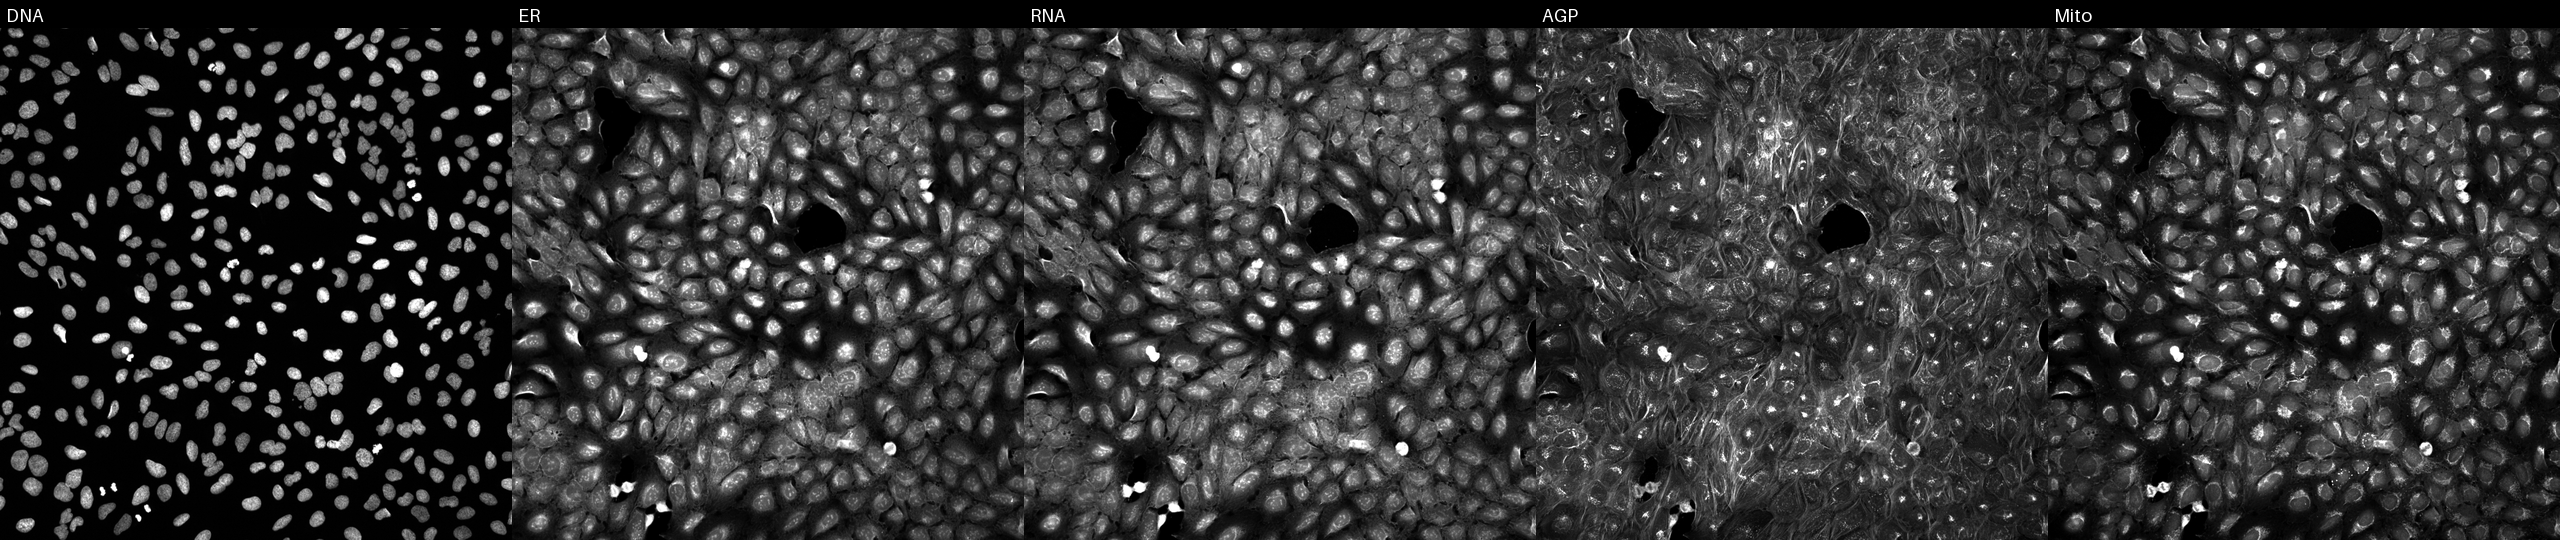
This image strip shows the five Cell Painting channels for a single field of U2OS cells perturbed with a small-molecule compound (InChIKey NFBNUBZYVDSLDG-UHFFFAOYSA-N) [SMILES: CC1(C)CN(C(=O)c2noc3c2CCCCC3)CCN1] (JUMP id JCP2022_058567). From left to right: Hoechst 33342, concanavalin A, SYTO 14, phalloidin and WGA, MitoTracker.